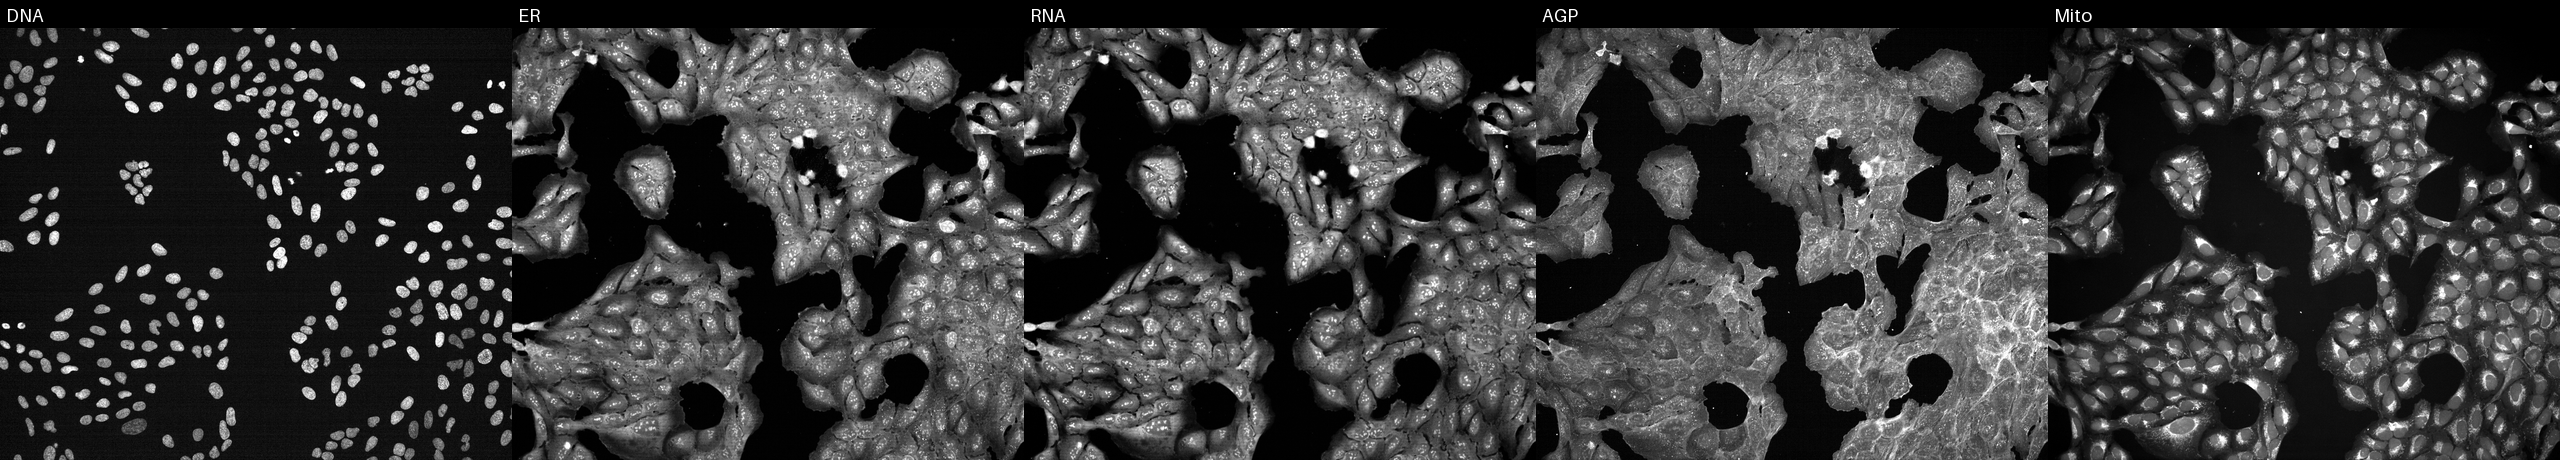
Panels show, left to right, DNA, ER, RNA, AGP, and Mito. U2OS osteosarcoma cells perturbed with a small-molecule compound [SMILES: Cc1ccc(NC(=O)c2cccc(N(C)C)c2)cc1NC(=O)c1ccc(O)cc1] (JUMP id JCP2022_071733). Cell Painting assay, JUMP-CP dataset.